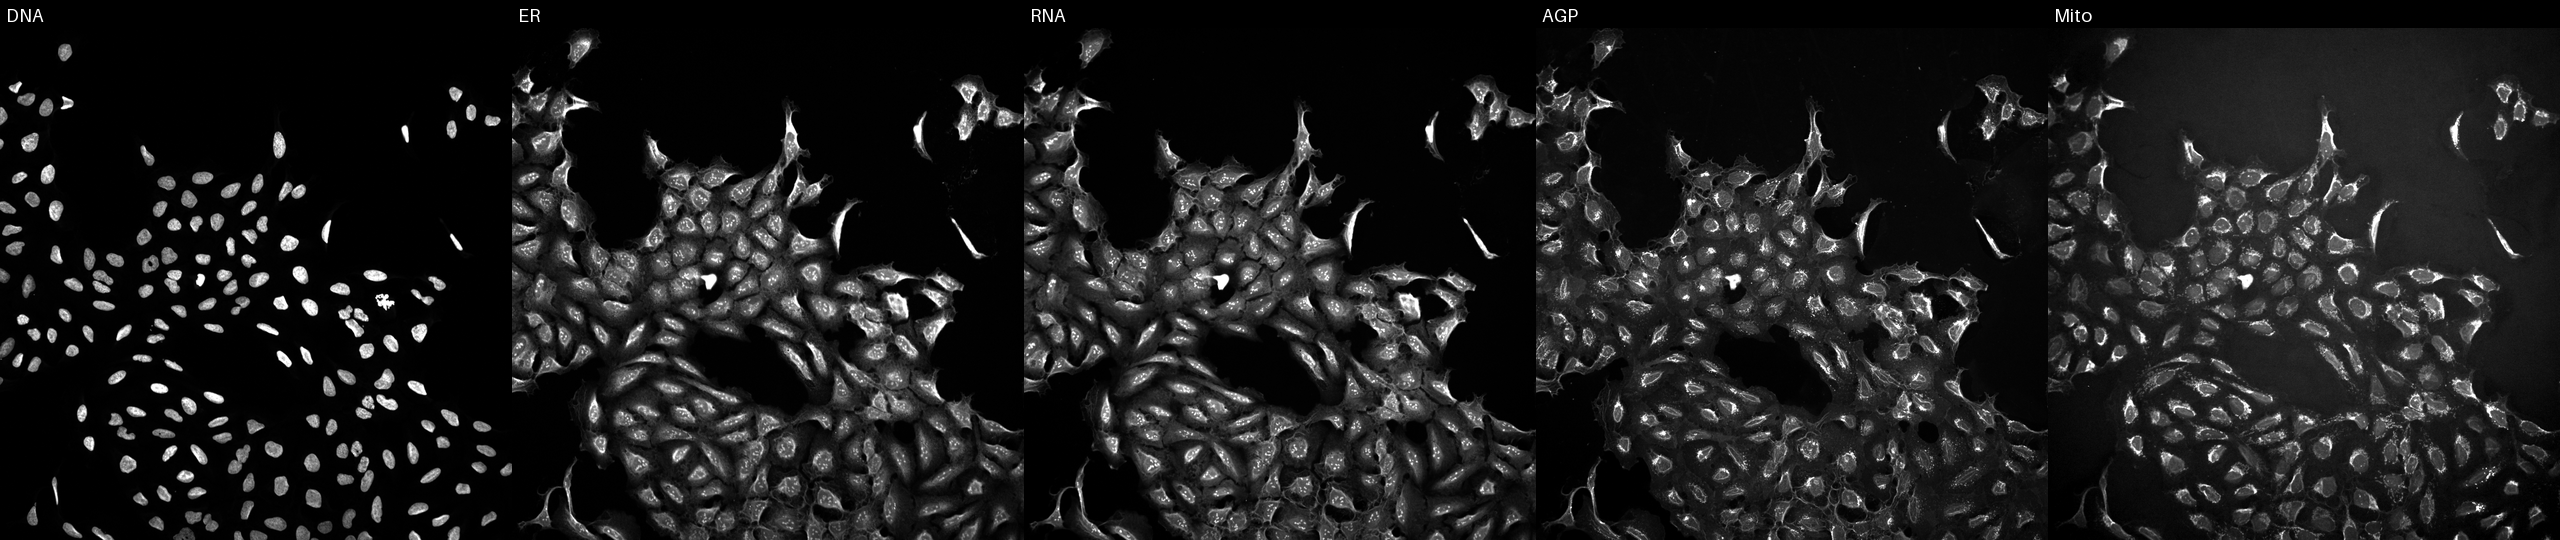
Five-channel Cell Painting image of U2OS cells treated with a small-molecule compound (InChIKey LEVWYRKDKASIDU-UHFFFAOYSA-N) (JUMP id JCP2022_048971). From left to right: DNA (nuclei); ER (endoplasmic reticulum); RNA (nucleoli and cytoplasmic RNA); AGP (actin cytoskeleton, Golgi, and plasma membrane); Mito (mitochondria).